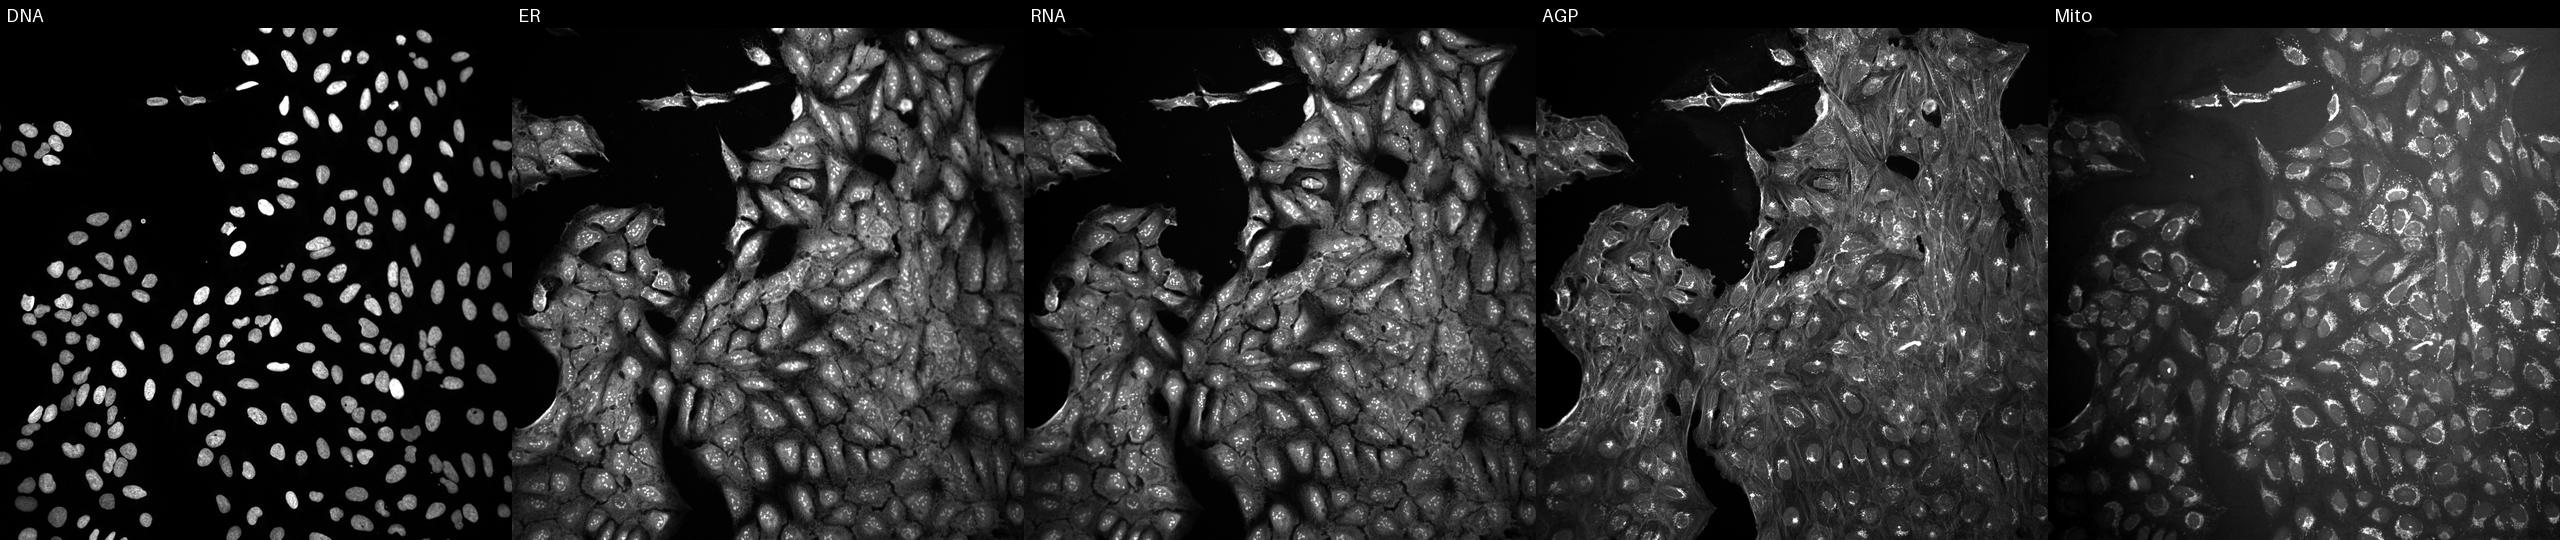
This image strip shows the five Cell Painting channels for a single field of U2OS cells exposed to a small-molecule compound (InChIKey YZZQUXCKJCBGBD-UHFFFAOYSA-N) (JUMP id JCP2022_111976). Panels show, left to right, DNA, ER, RNA, AGP, and Mito.